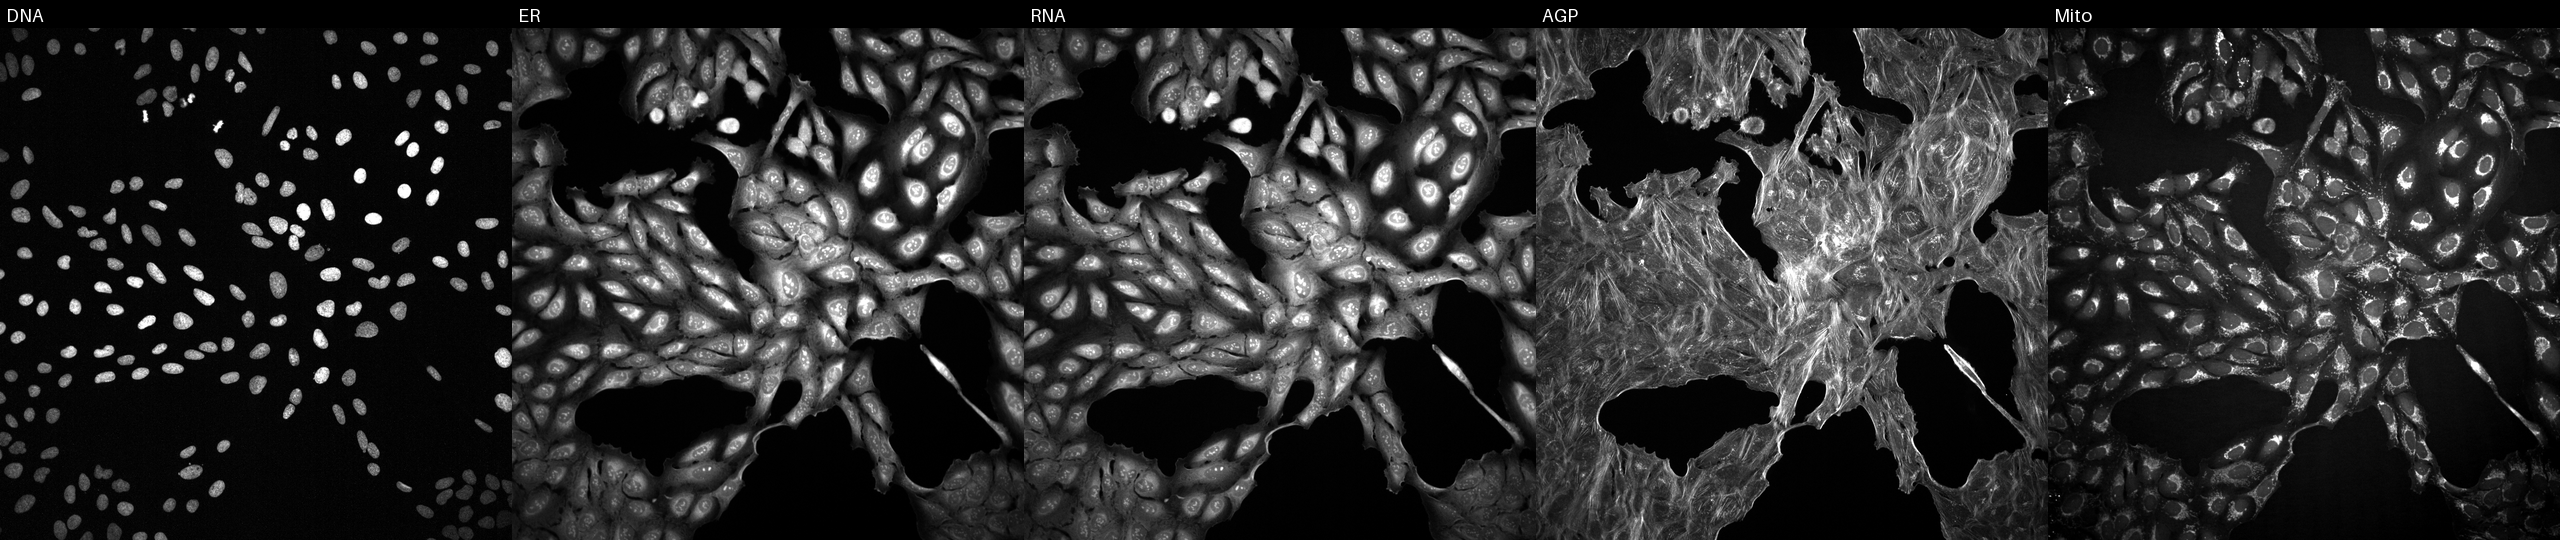
From left to right: DNA (nuclei); ER (endoplasmic reticulum); RNA (nucleoli and cytoplasmic RNA); AGP (actin cytoskeleton, Golgi, and plasma membrane); Mito (mitochondria). U2OS osteosarcoma cells treated with a small-molecule compound (InChIKey HQZGEOIOZIKYFB-UHFFFAOYSA-N). Cell Painting assay, JUMP-CP dataset.